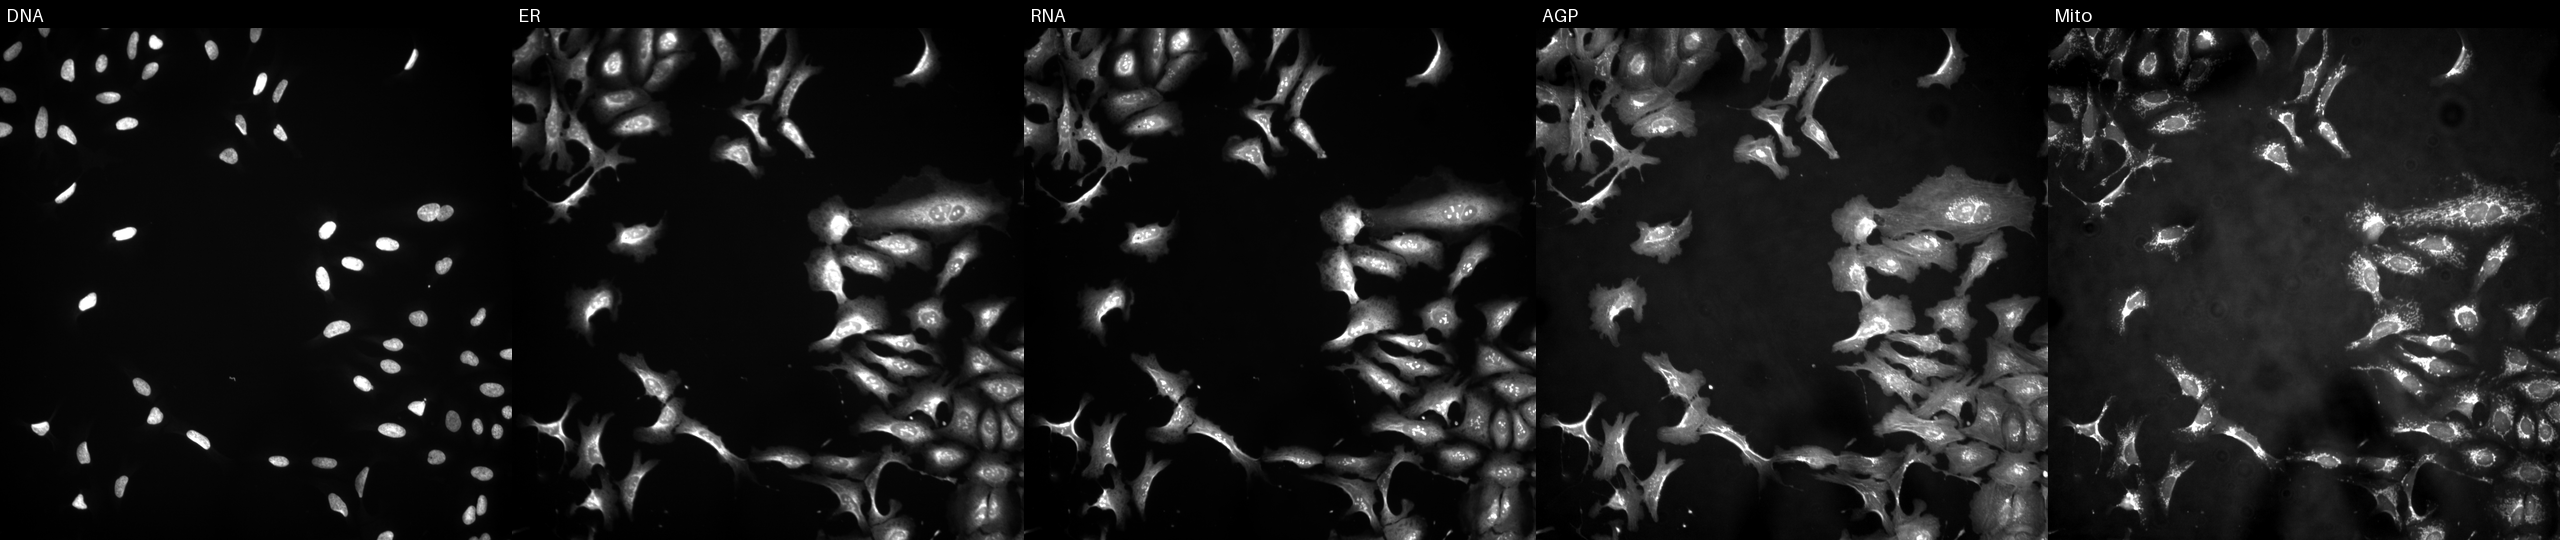
This image strip shows the five Cell Painting channels for a single field of U2OS cells transduced with an ORF construct for TIMM17A. The five panels, left to right, show DNA (nuclei); ER (endoplasmic reticulum); RNA (nucleoli and cytoplasmic RNA); AGP (actin cytoskeleton, Golgi, and plasma membrane); Mito (mitochondria).